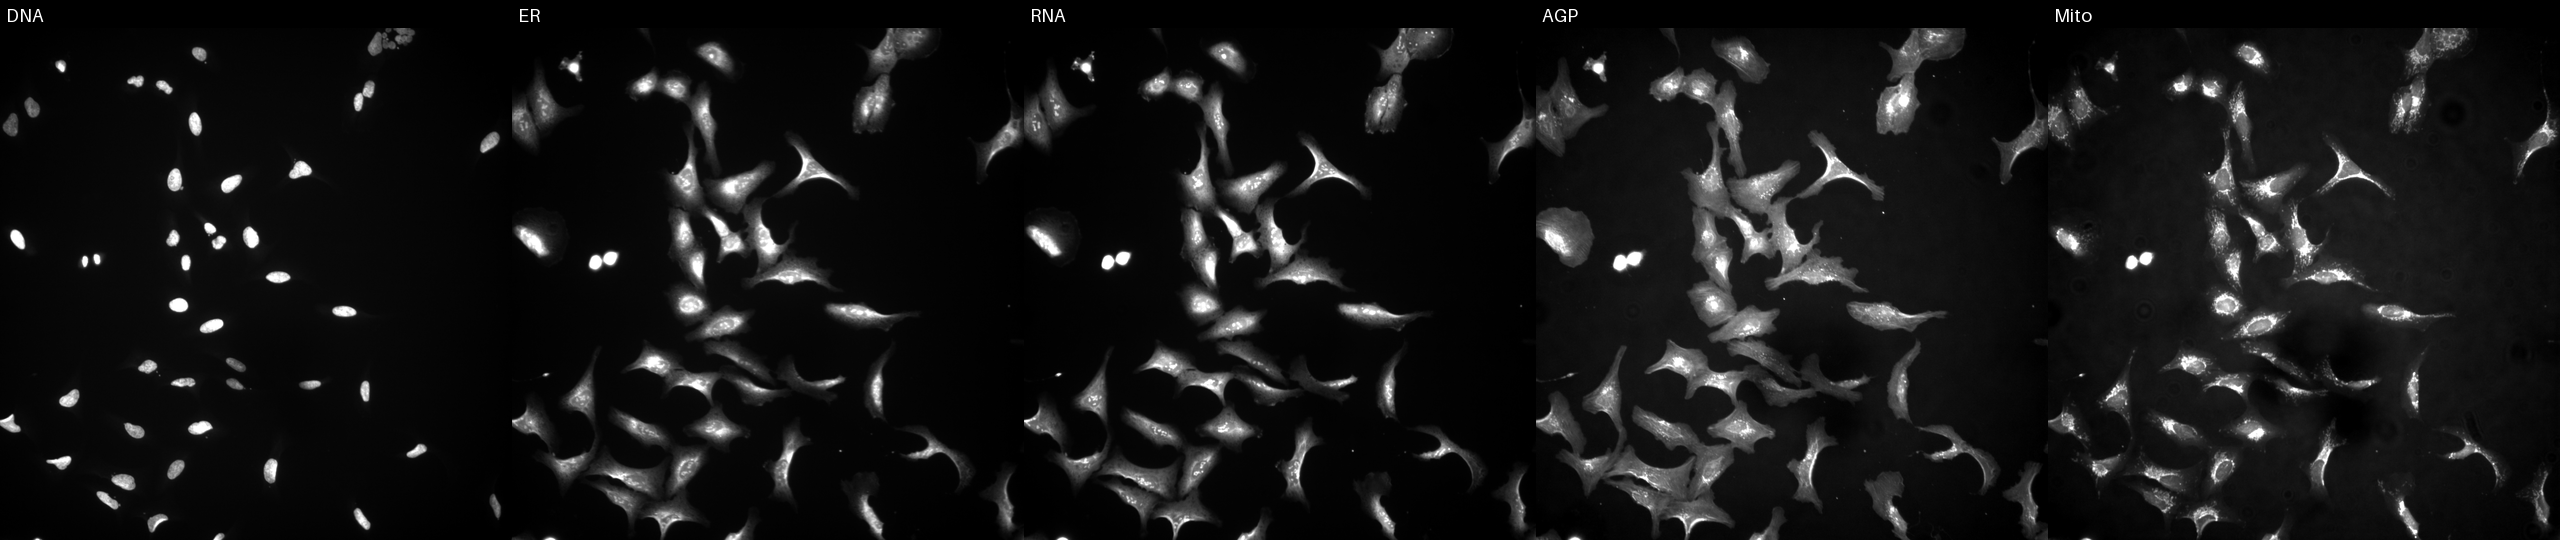
Five-channel Cell Painting image of U2OS cells overexpressing XLOC_l2_001972 via ORF transduction (JUMP id JCP2022_909665). From left to right: Hoechst 33342, concanavalin A, SYTO 14, phalloidin and WGA, MitoTracker.